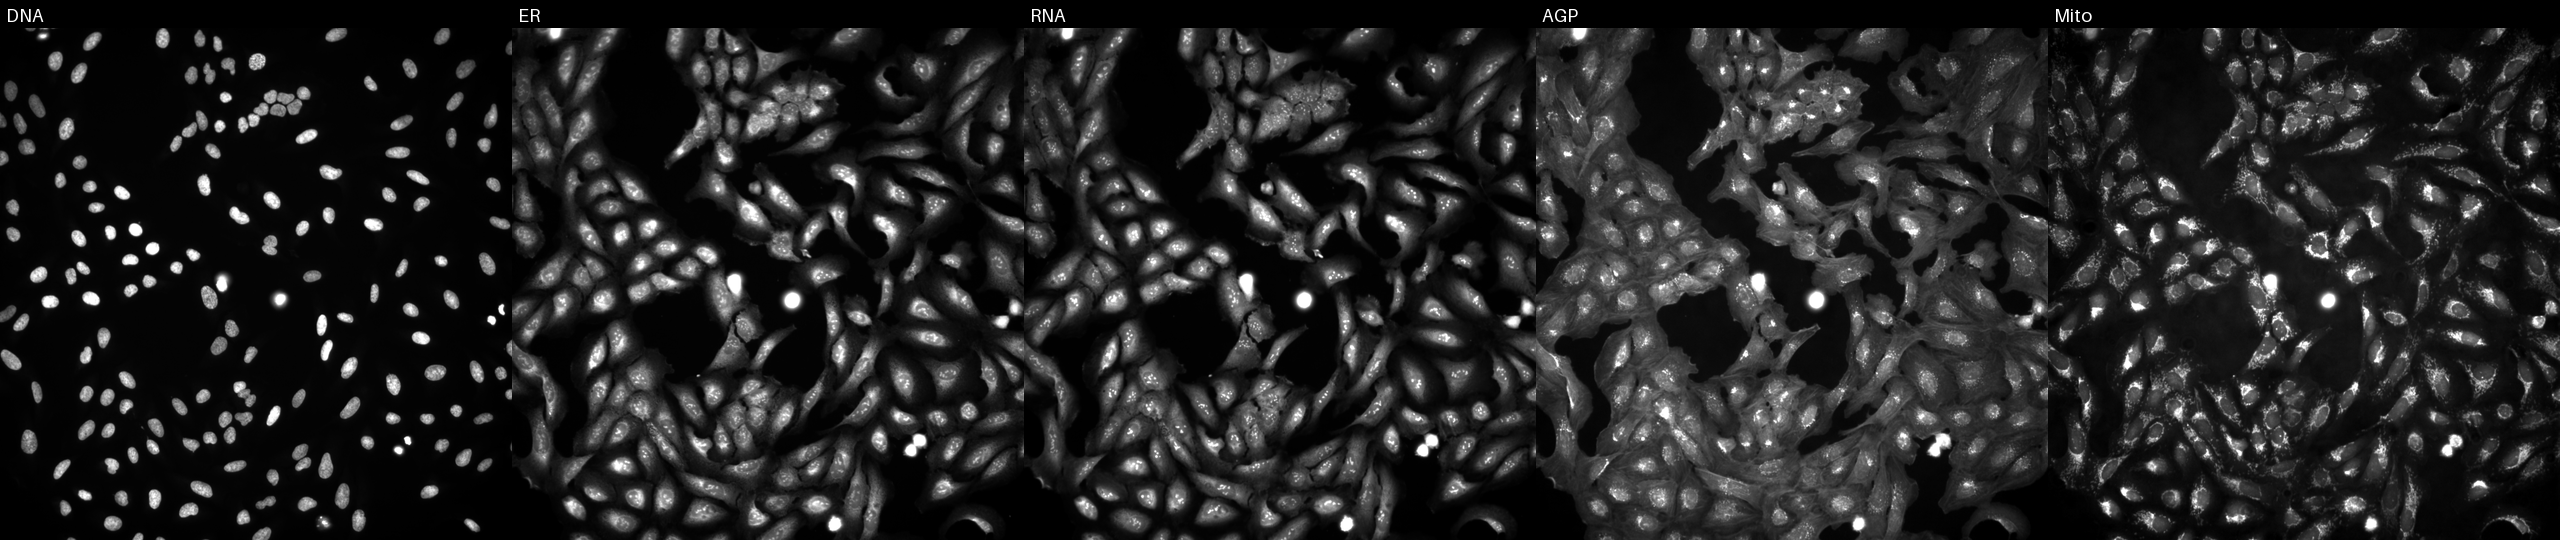
This image strip shows the five Cell Painting channels for a single field of U2OS cells in an empty control well (no perturbation) (JUMP id JCP2022_999999). The five panels, left to right, show DNA, ER, RNA, AGP, and Mito. Source 4, plate BR00124793, well I08.